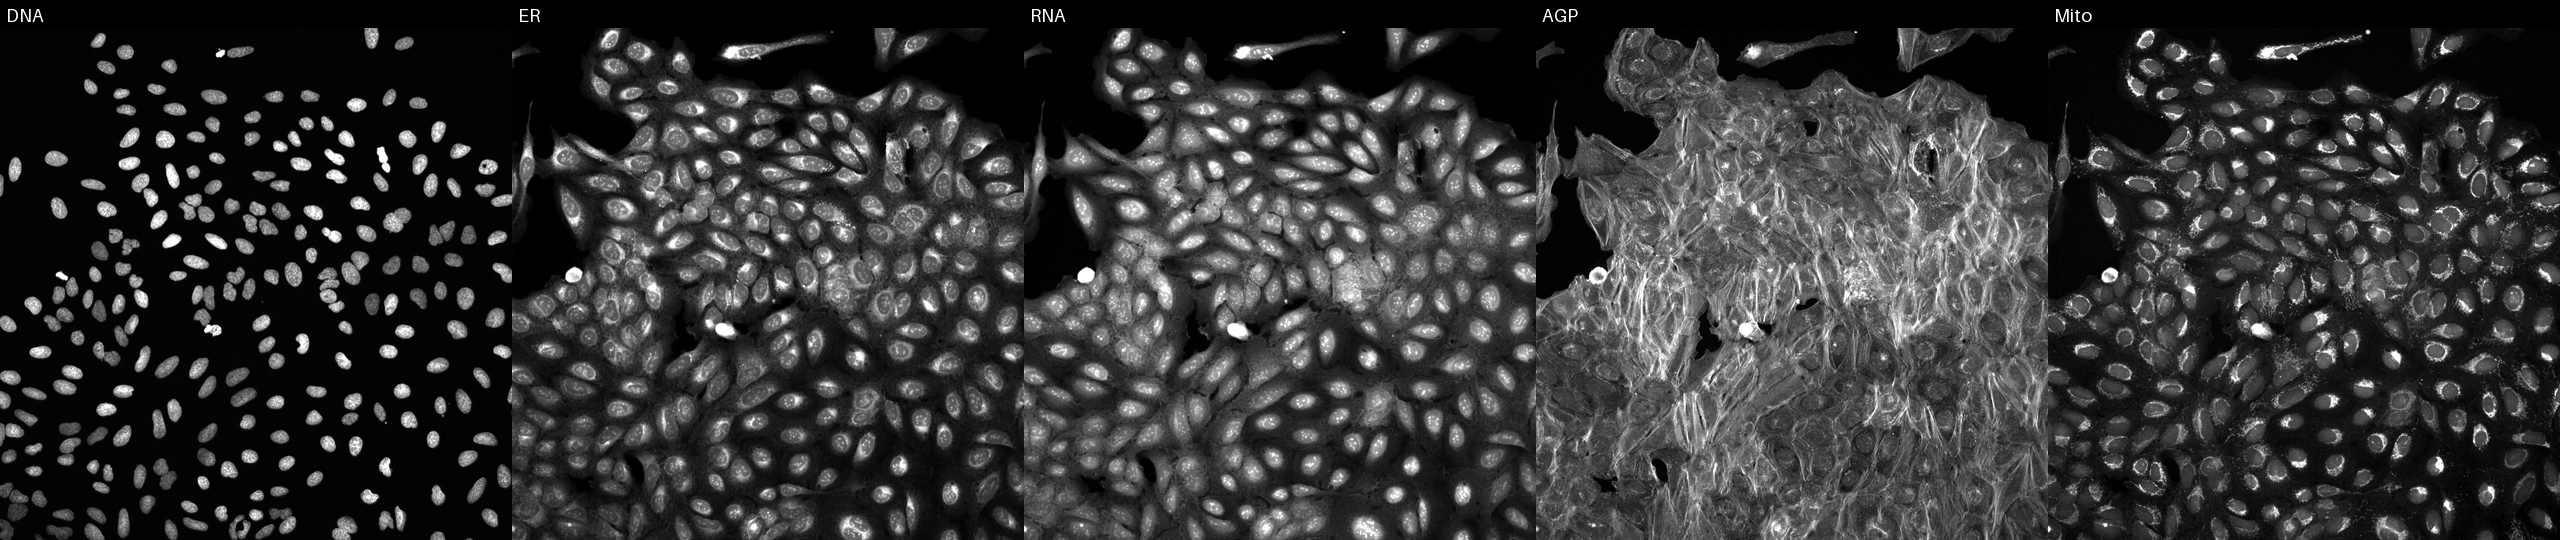
High-content fluorescence microscopy (Cell Painting). Cell line: U2OS. Perturbation: perturbed with a small-molecule compound (JUMP id JCP2022_058288). From left to right: DNA (nuclei); ER (endoplasmic reticulum); RNA (nucleoli and cytoplasmic RNA); AGP (actin cytoskeleton, Golgi, and plasma membrane); Mito (mitochondria).